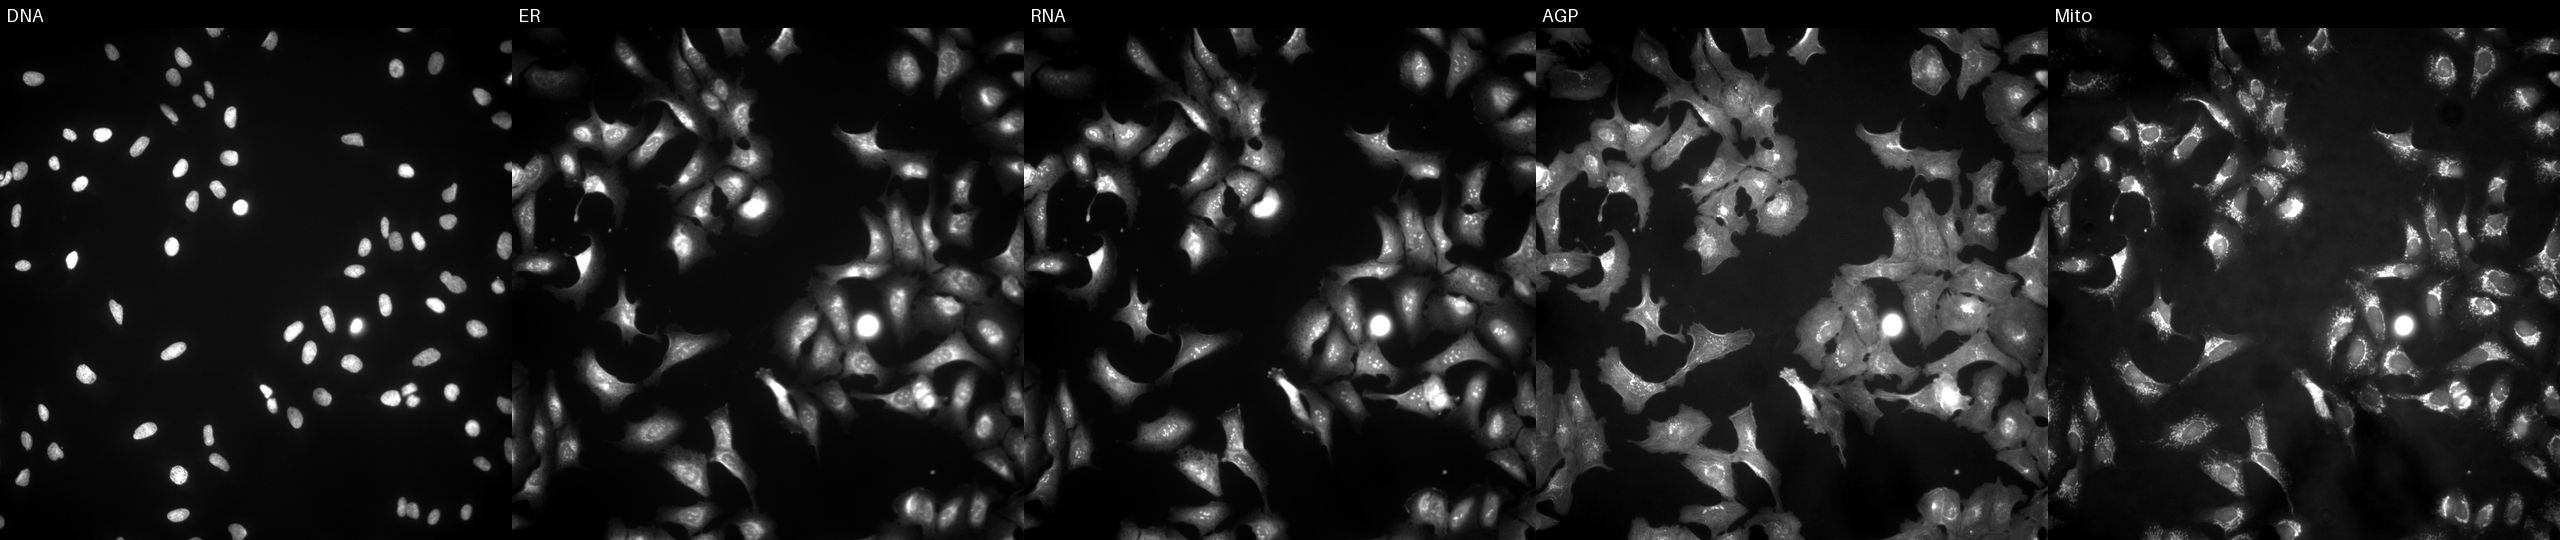
JUMP Cell Painting — ORF plate. U2OS cells expressing eGFP (ORF positive control) (JUMP id JCP2022_915132). Channels (left→right): Hoechst 33342, concanavalin A, SYTO 14, phalloidin and WGA, MitoTracker. Source 4, plate BR00123506, well P18.